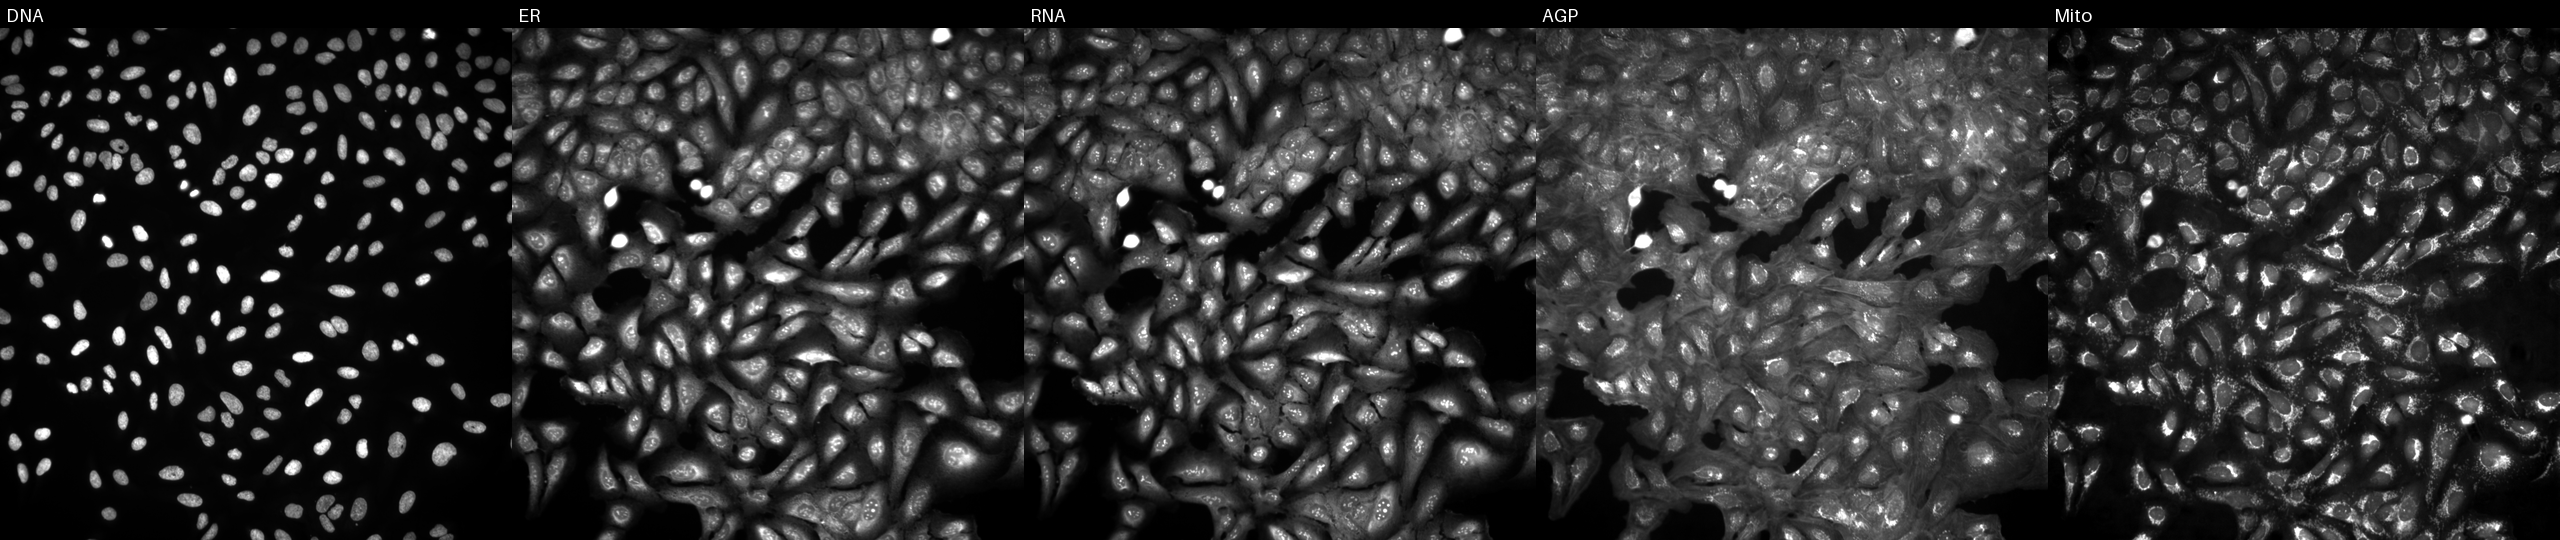
Panels show, left to right, Hoechst 33342, concanavalin A, SYTO 14, phalloidin and WGA, MitoTracker. U2OS osteosarcoma cells untreated (empty-well control). Cell Painting assay, JUMP-CP dataset. Source 4, plate BR00124793, well D14.